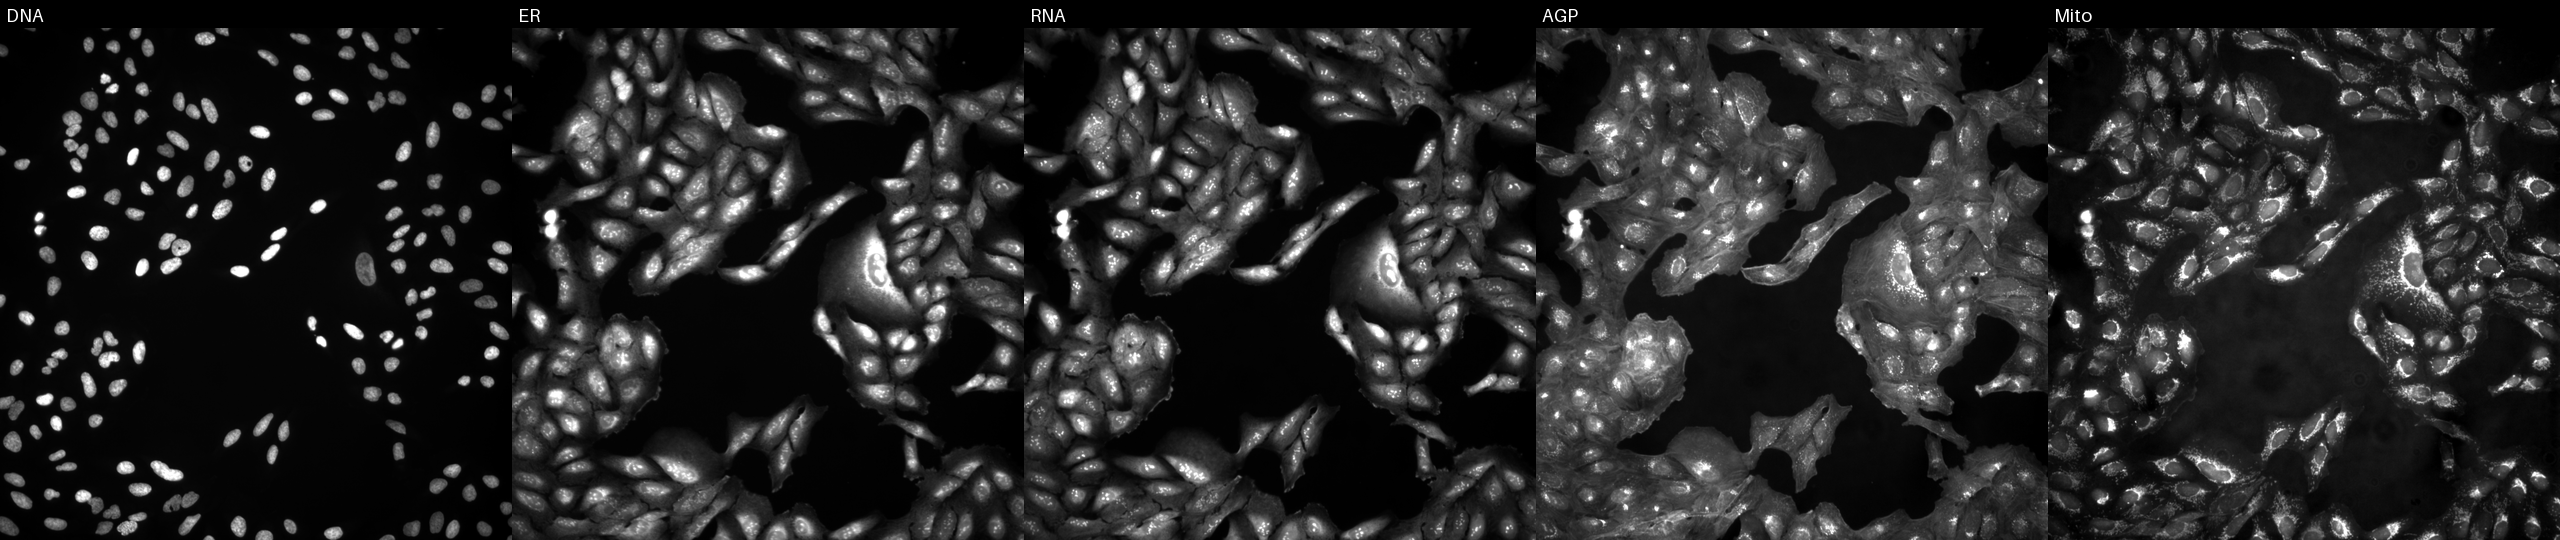
This image strip shows the five Cell Painting channels for a single field of U2OS cells untreated (empty-well control). Panels show, left to right, Hoechst 33342, concanavalin A, SYTO 14, phalloidin and WGA, MitoTracker. Source 4, plate BR00123946, well I09.